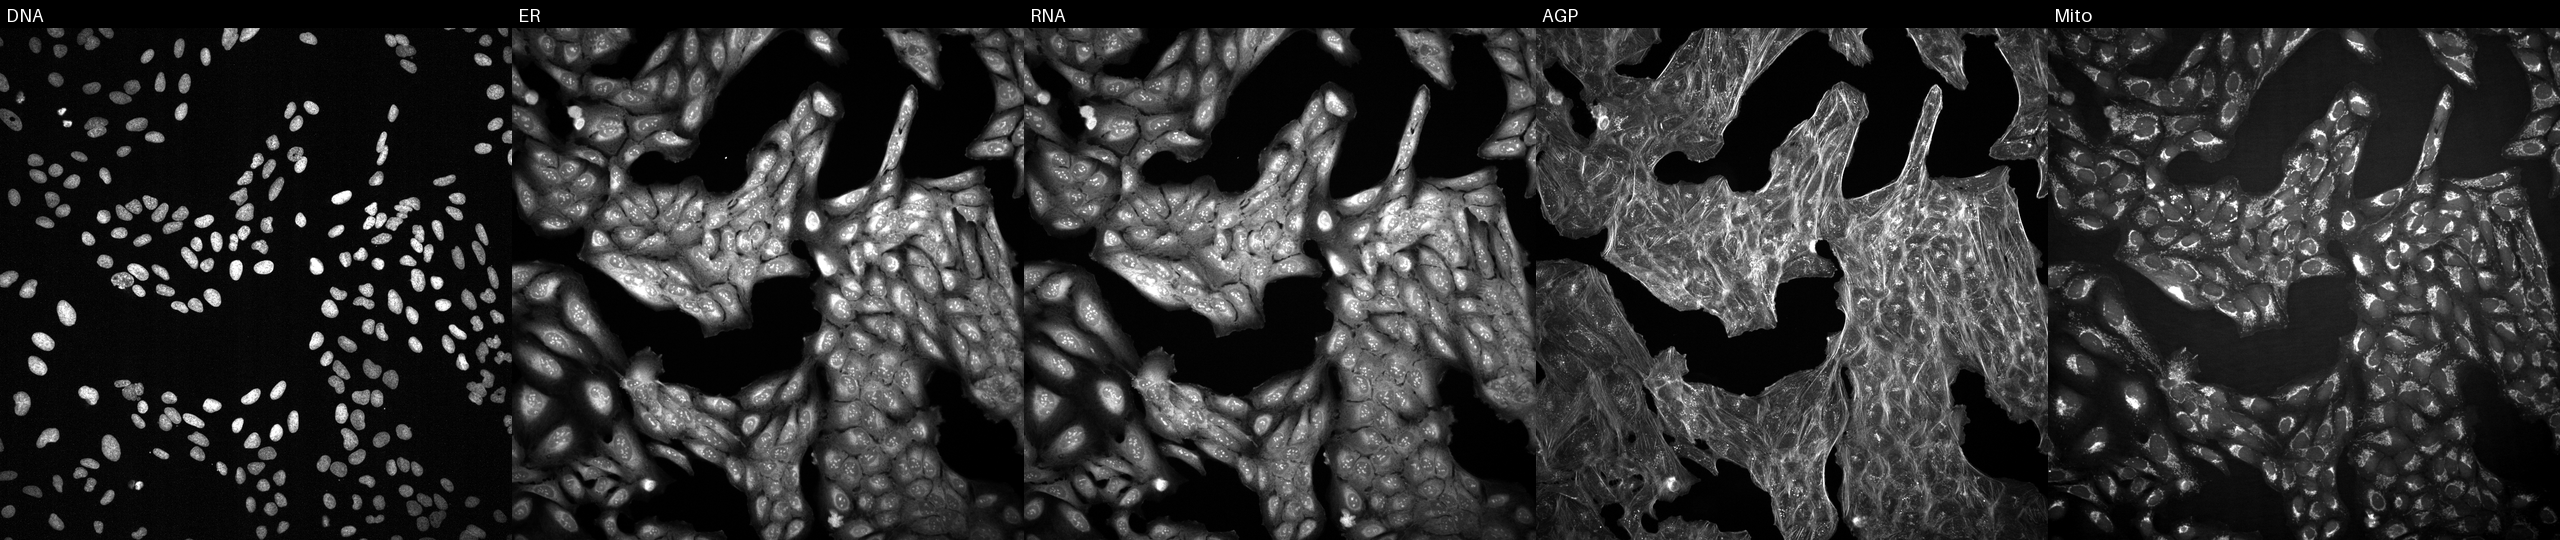
JUMP Cell Painting — TARGET2 plate. U2OS cells exposed to a small-molecule compound (JUMP id JCP2022_028645). Panels show, left to right, DNA (nuclei); ER (endoplasmic reticulum); RNA (nucleoli and cytoplasmic RNA); AGP (actin cytoskeleton, Golgi, and plasma membrane); Mito (mitochondria). Source 2, plate 1053600674, well E16.